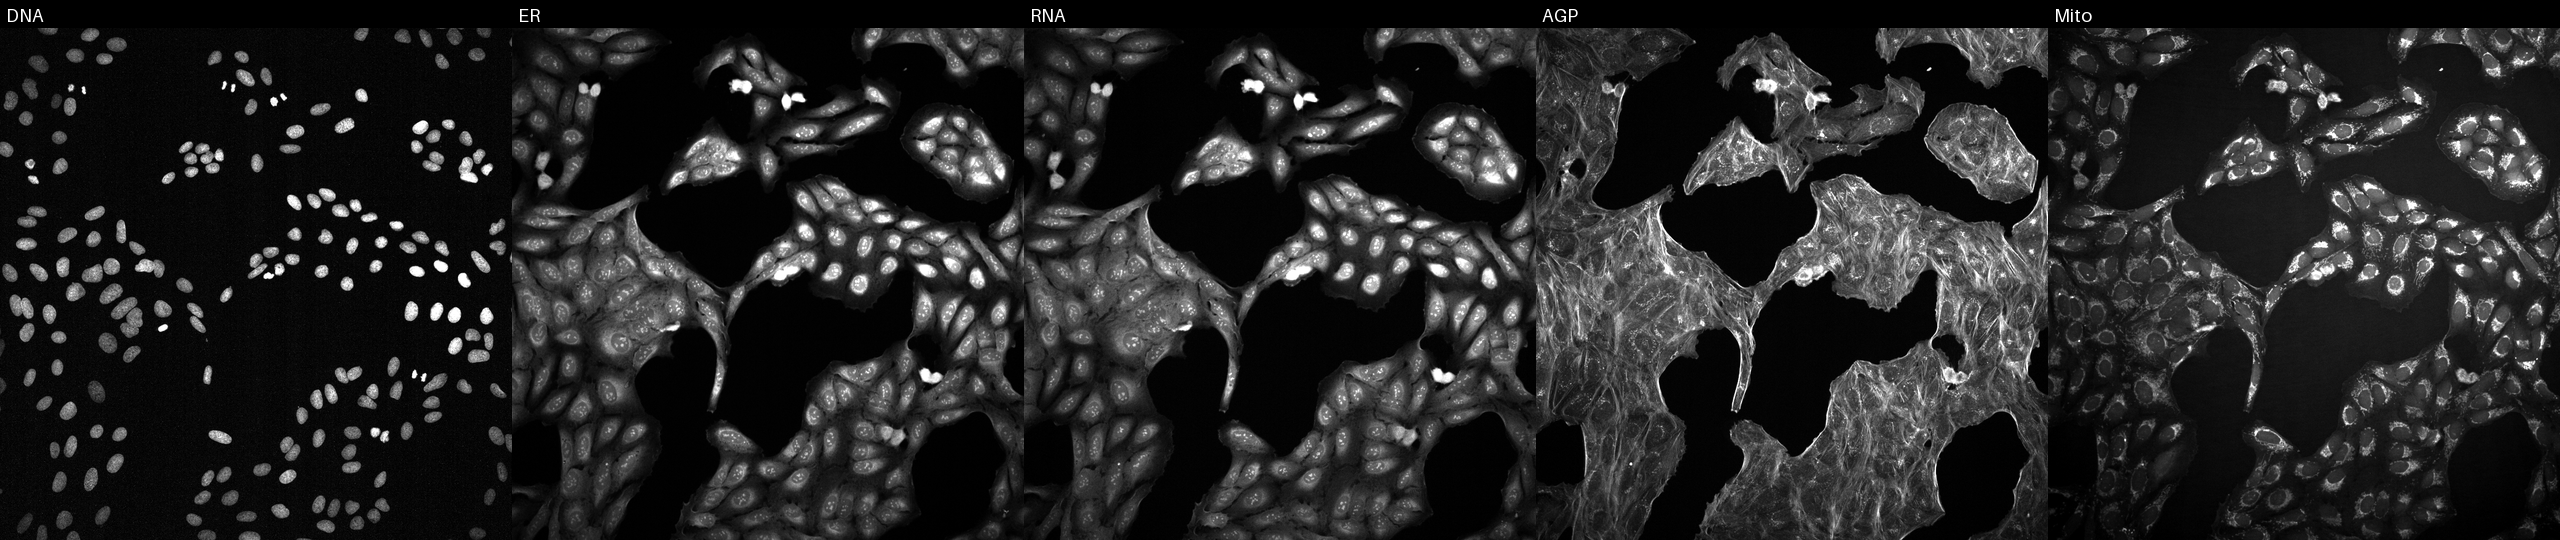
Five-channel Cell Painting image of U2OS cells perturbed with a small-molecule compound. Channels (left→right): DNA, ER, RNA, AGP, and Mito. Source 2, plate 1053599503, well O15.